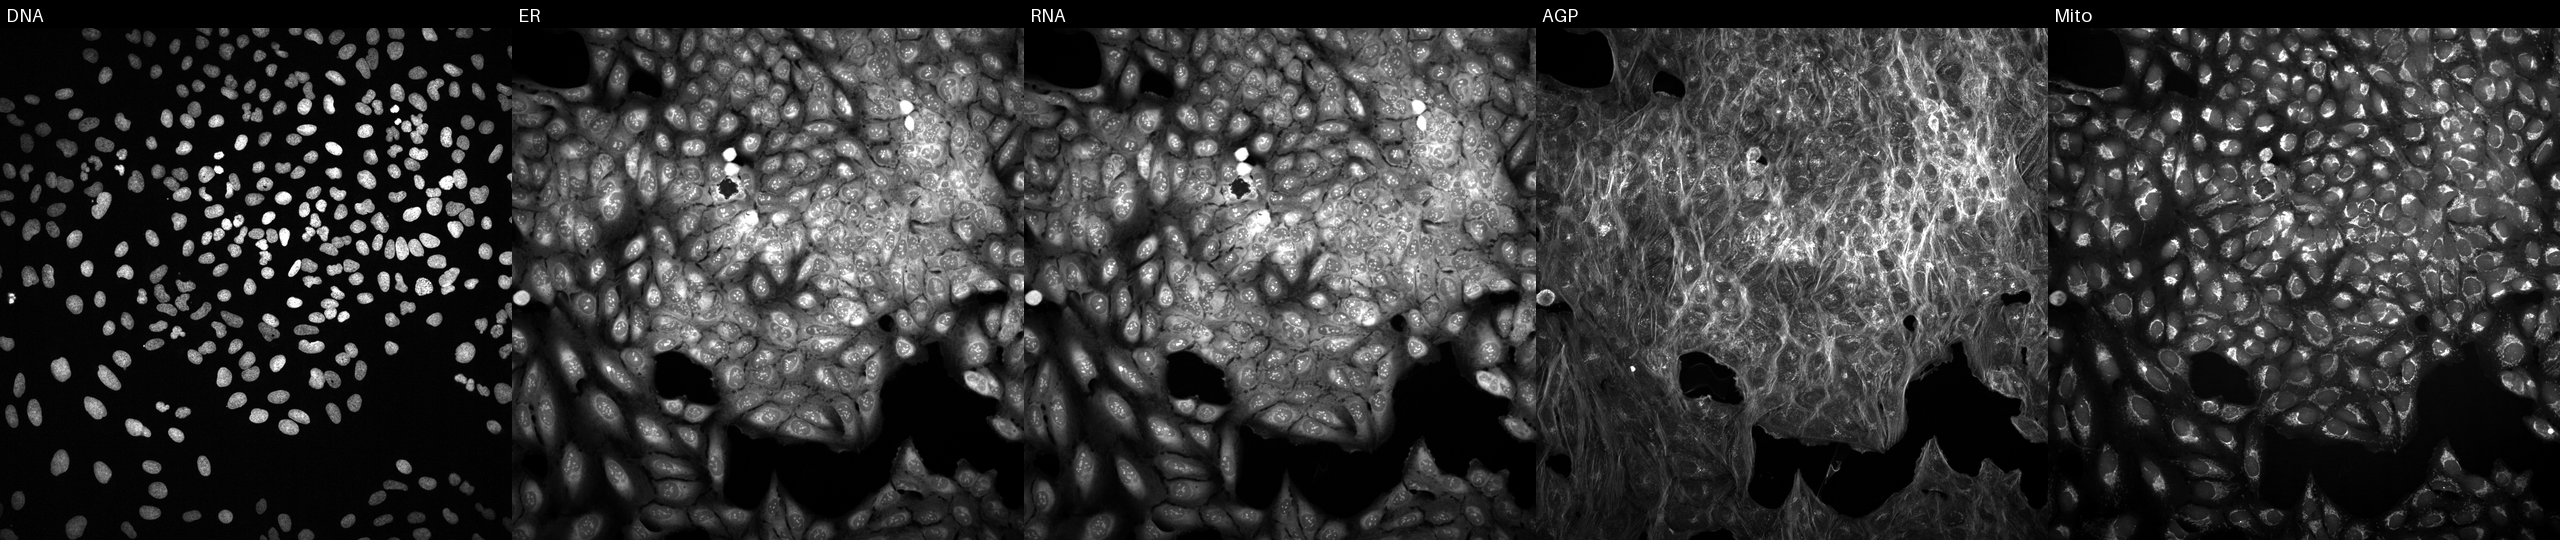
Five-channel Cell Painting image of U2OS cells exposed to a small-molecule compound (InChIKey TZDUHAJSIBHXDL-UHFFFAOYSA-N). Channels (left→right): Hoechst 33342, concanavalin A, SYTO 14, phalloidin and WGA, MitoTracker. Source 2, plate 1053597936, well O18.